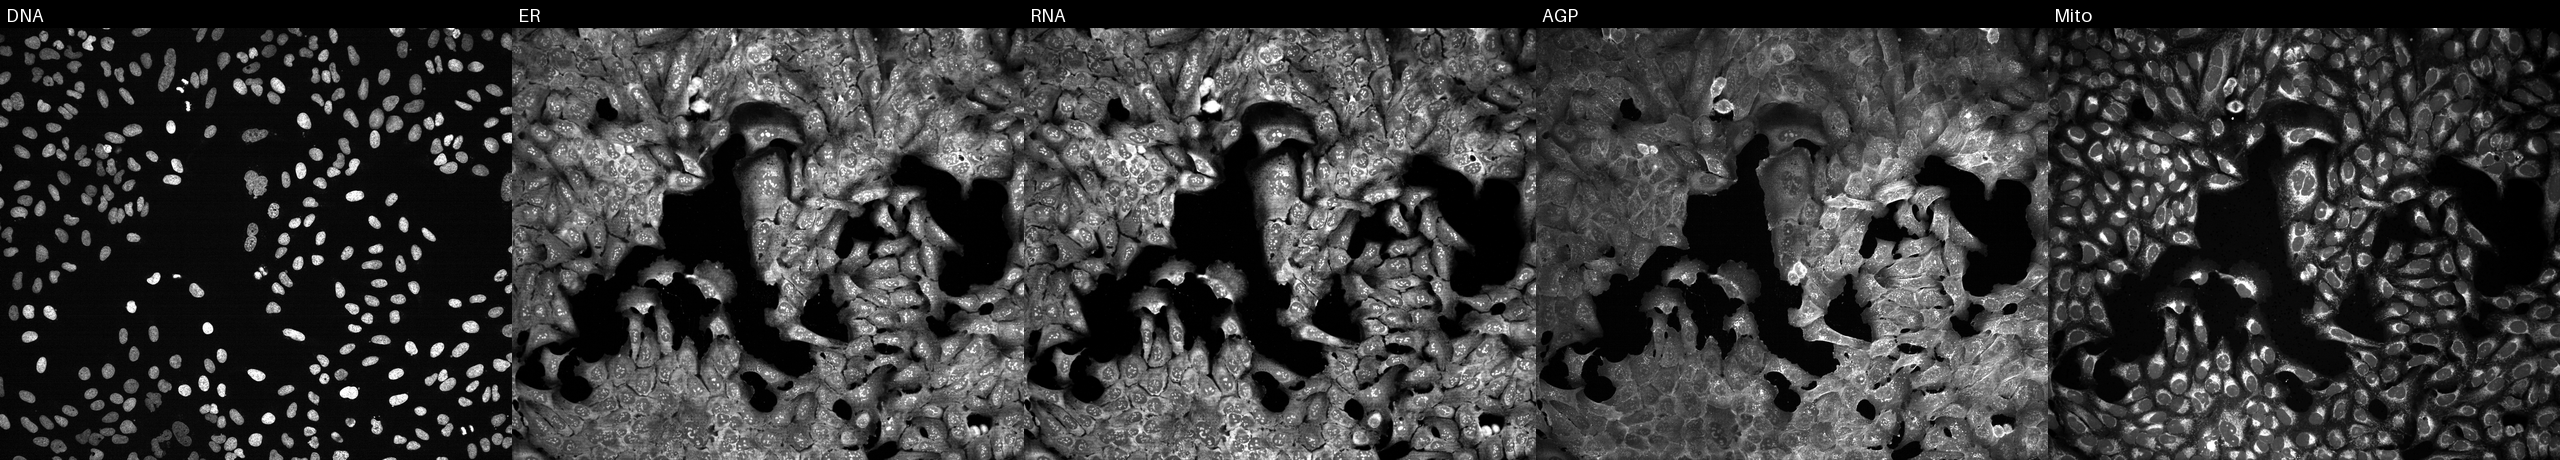
Panels show, left to right, DNA, ER, RNA, AGP, and Mito. U2OS osteosarcoma cells following CRISPR knockout of MMP11. Cell Painting assay, JUMP-CP dataset. Source 13, plate CP-CC9-R6-19, well G08.